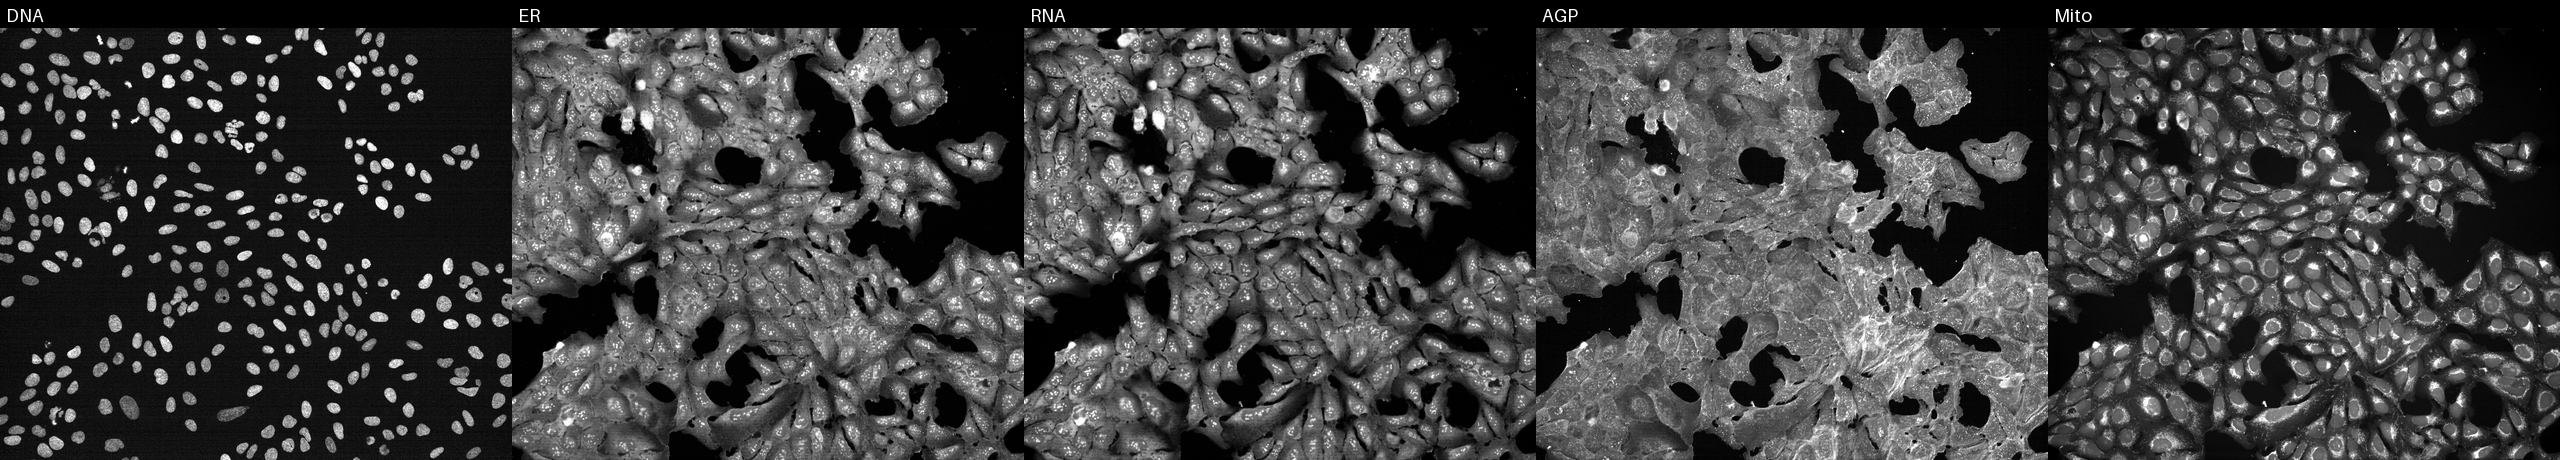
Five-channel Cell Painting image of U2OS cells treated with DMSO vehicle only (negative control) (JUMP id JCP2022_033924). Channels (left→right): Hoechst 33342, concanavalin A, SYTO 14, phalloidin and WGA, MitoTracker. Source 7, plate CP3-SC1-25, well F13.